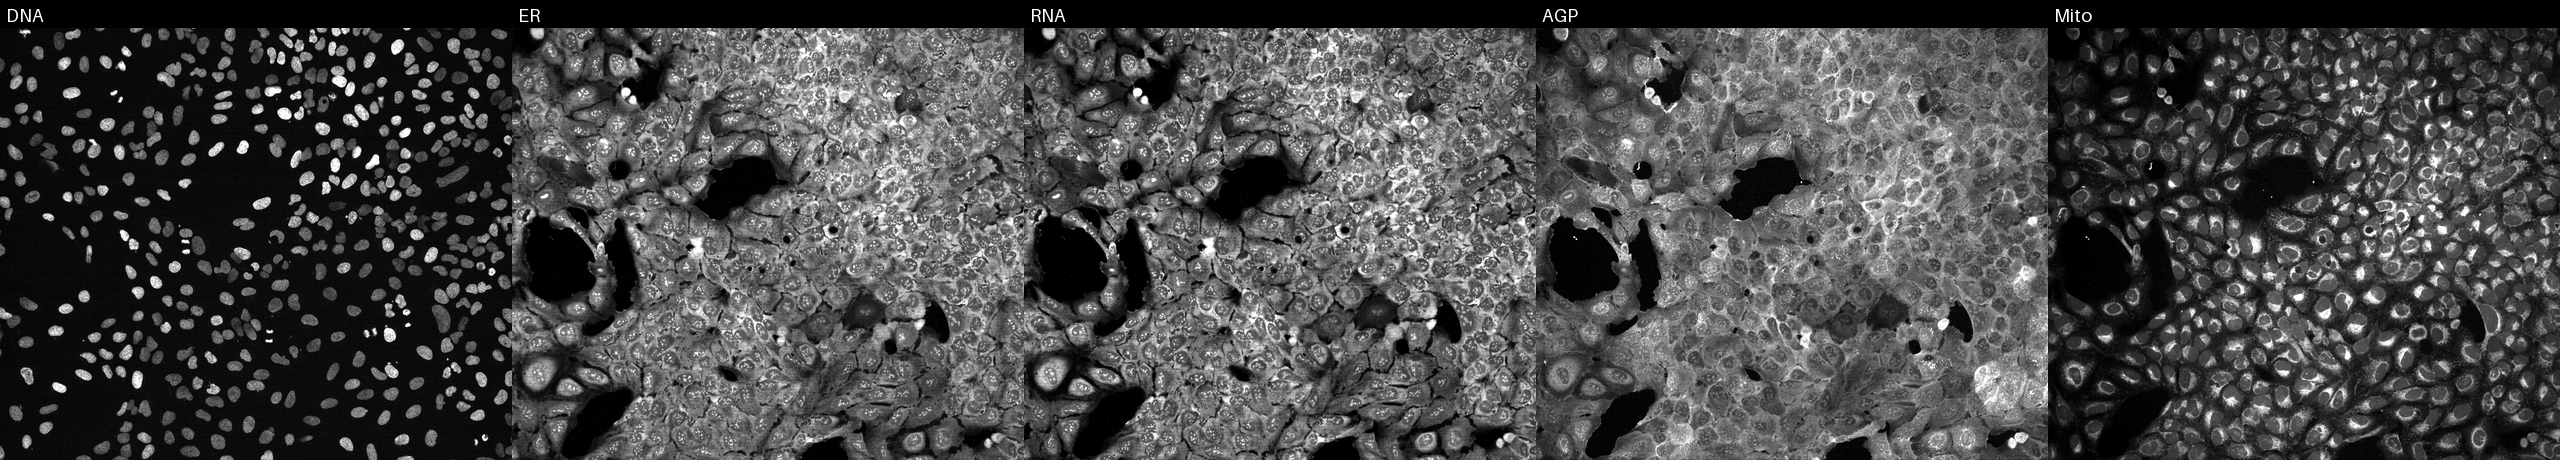
Panels show, left to right, Hoechst 33342, concanavalin A, SYTO 14, phalloidin and WGA, MitoTracker. U2OS osteosarcoma cells with RAB33A knocked out by CRISPR (JUMP id JCP2022_805764). Cell Painting assay, JUMP-CP dataset. Source 13, plate CP-CC9-R2-02, well C10.